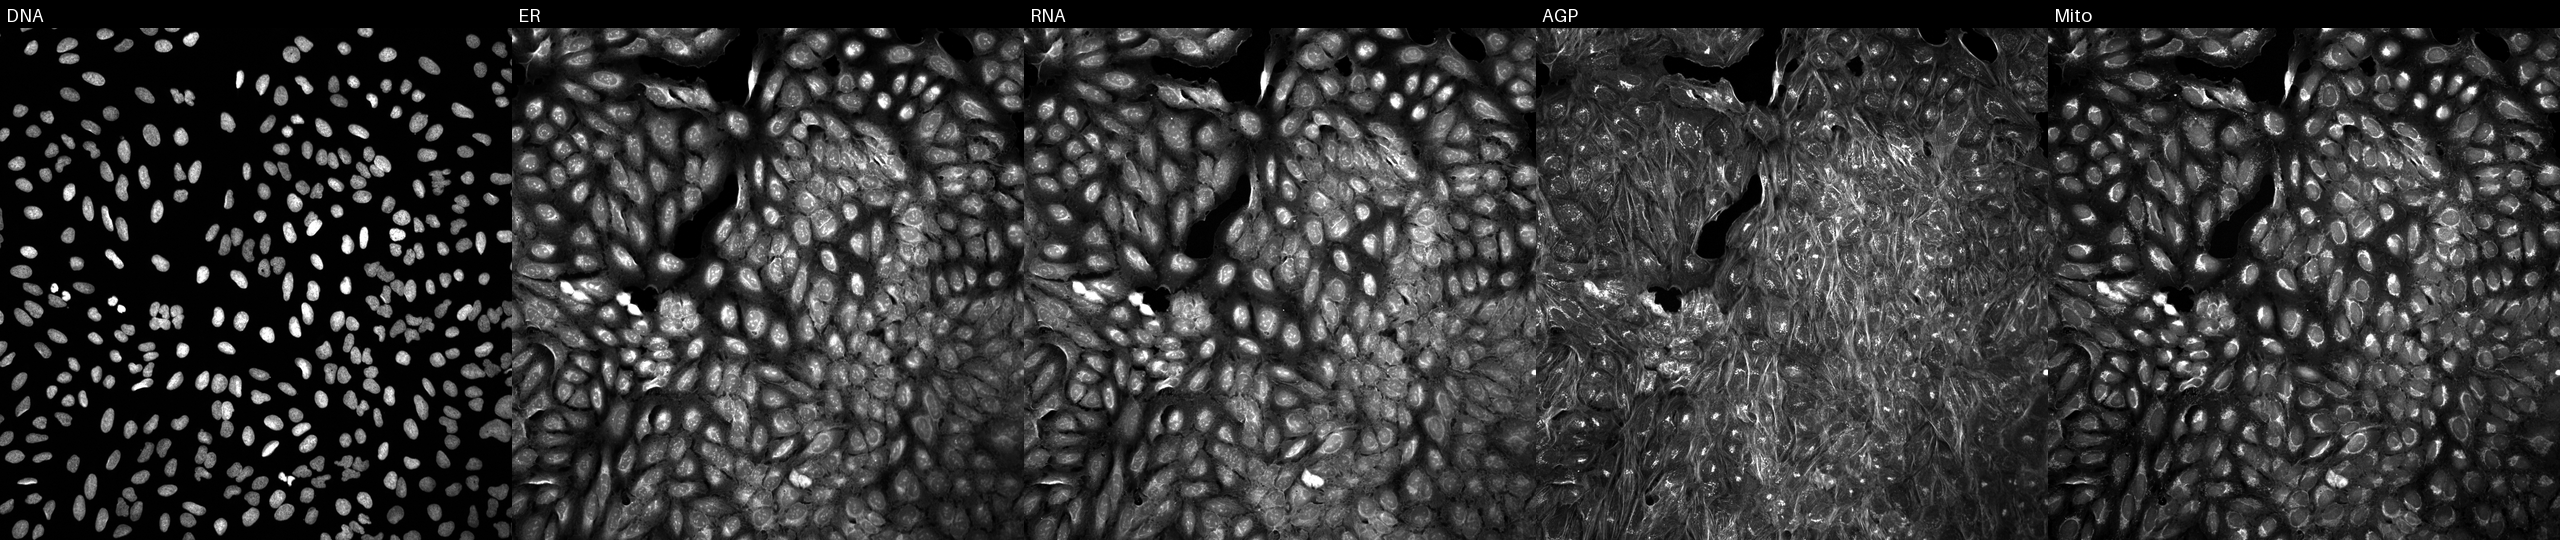
Five-channel Cell Painting image of U2OS cells treated with a small-molecule compound. Panels show, left to right, DNA (nuclei); ER (endoplasmic reticulum); RNA (nucleoli and cytoplasmic RNA); AGP (actin cytoskeleton, Golgi, and plasma membrane); Mito (mitochondria). Source 5, plate APTJUM105, well J21.